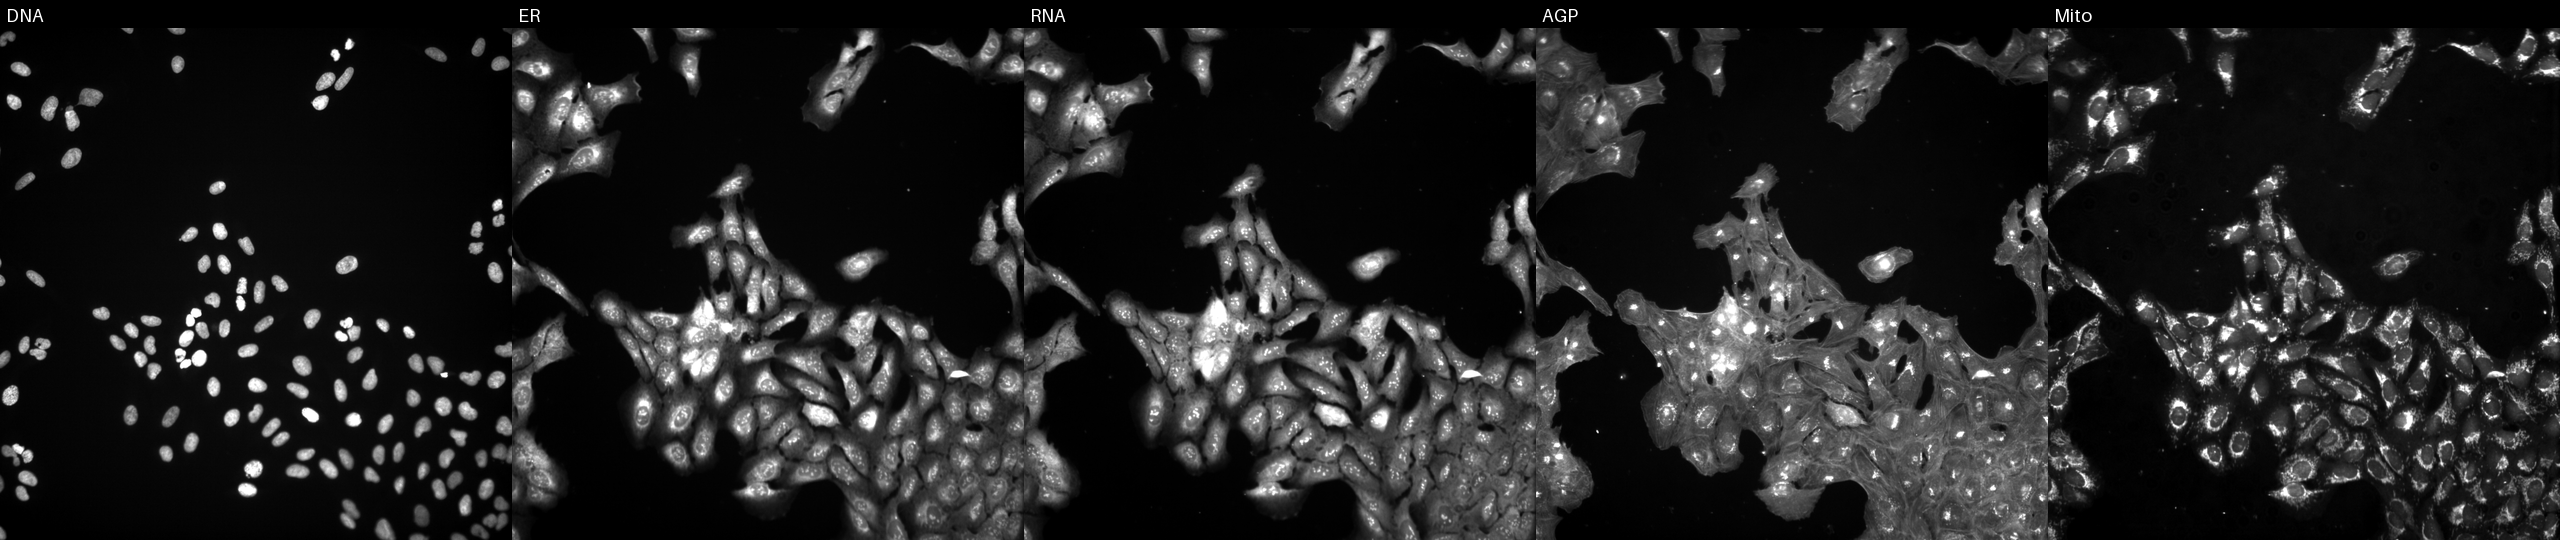
Channels (left→right): DNA (nuclei); ER (endoplasmic reticulum); RNA (nucleoli and cytoplasmic RNA); AGP (actin cytoskeleton, Golgi, and plasma membrane); Mito (mitochondria). U2OS osteosarcoma cells treated with a small-molecule compound (JUMP id JCP2022_062023). Cell Painting assay, JUMP-CP dataset. Source 3, plate JCPQC052, well P08.